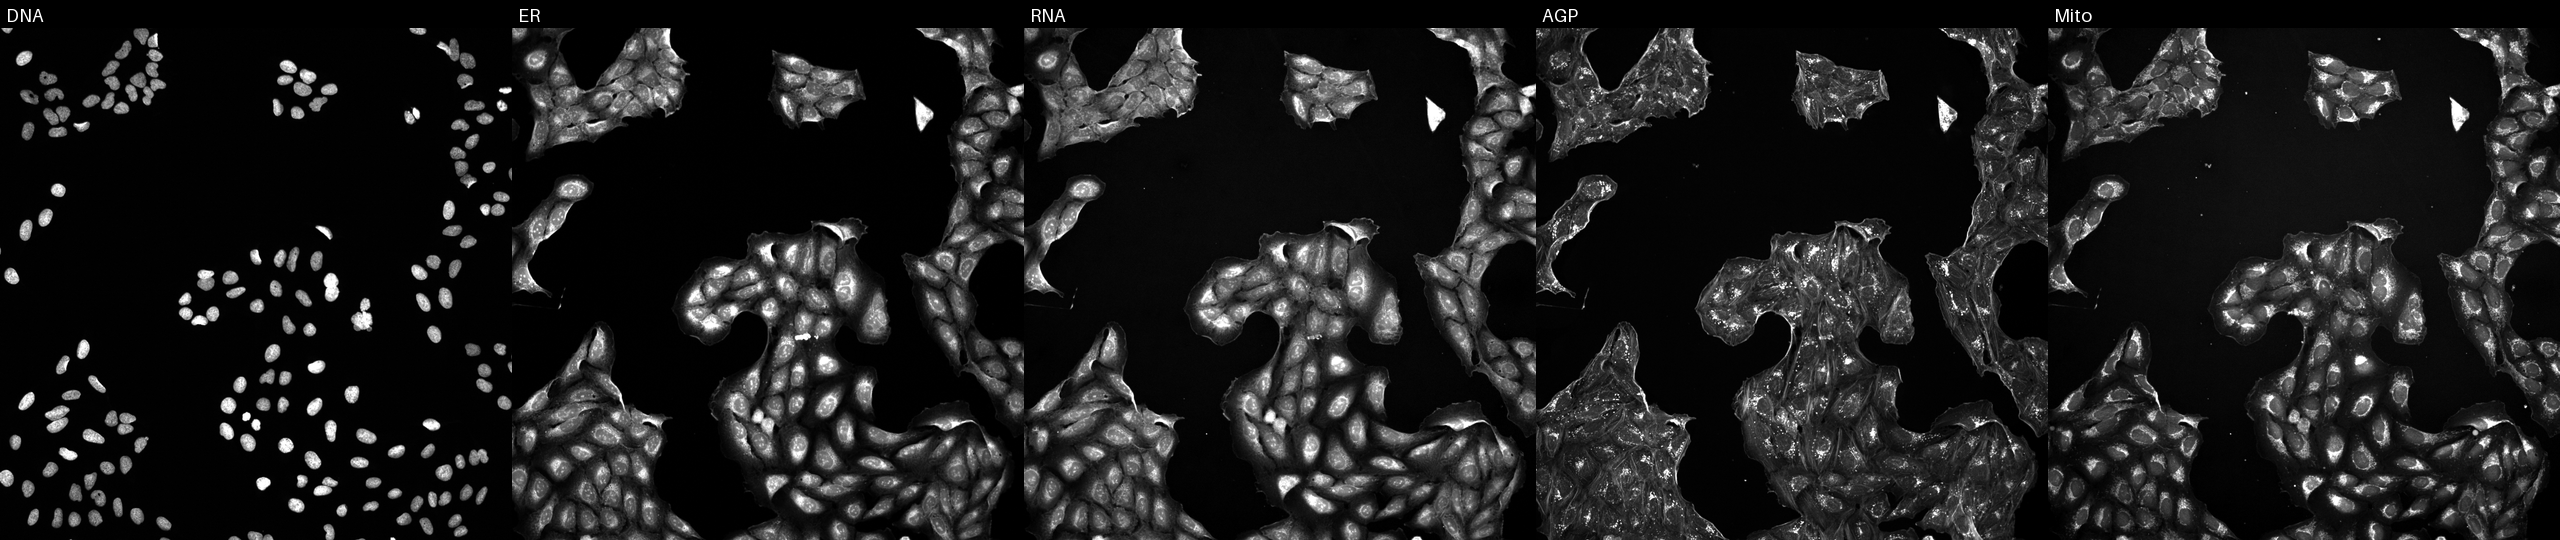
High-content fluorescence microscopy (Cell Painting). Cell line: U2OS. Perturbation: treated with a small-molecule compound. Panels show, left to right, Hoechst 33342, concanavalin A, SYTO 14, phalloidin and WGA, MitoTracker.